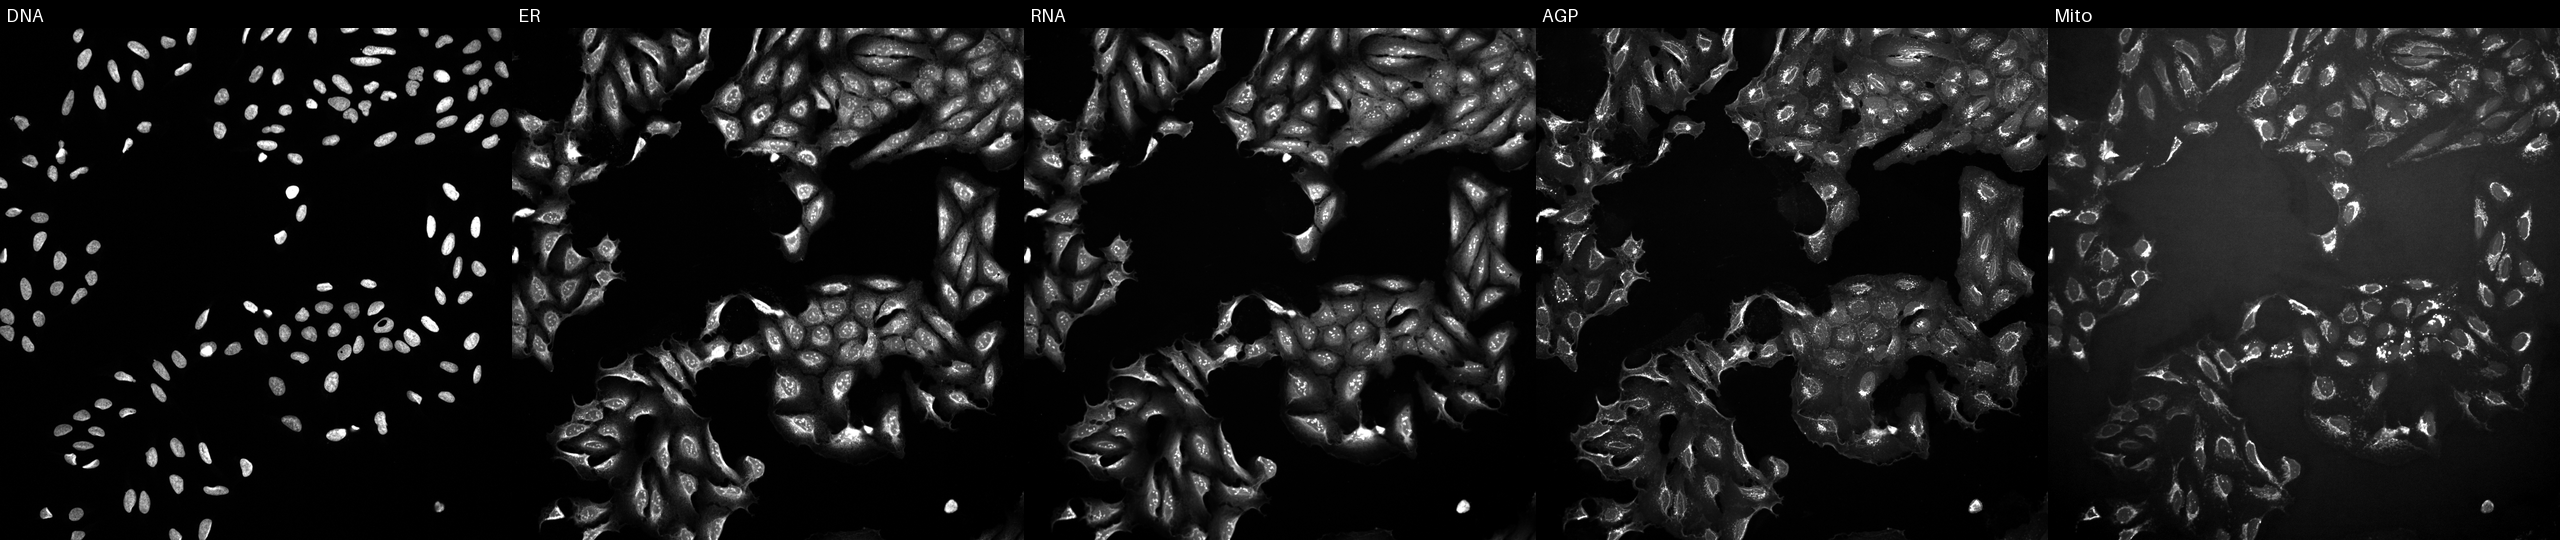
This image strip shows the five Cell Painting channels for a single field of U2OS cells exposed to a small-molecule compound (JUMP id JCP2022_028940). Channels (left→right): DNA, ER, RNA, AGP, and Mito. Source 10, plate Dest210803-153958, well E04.